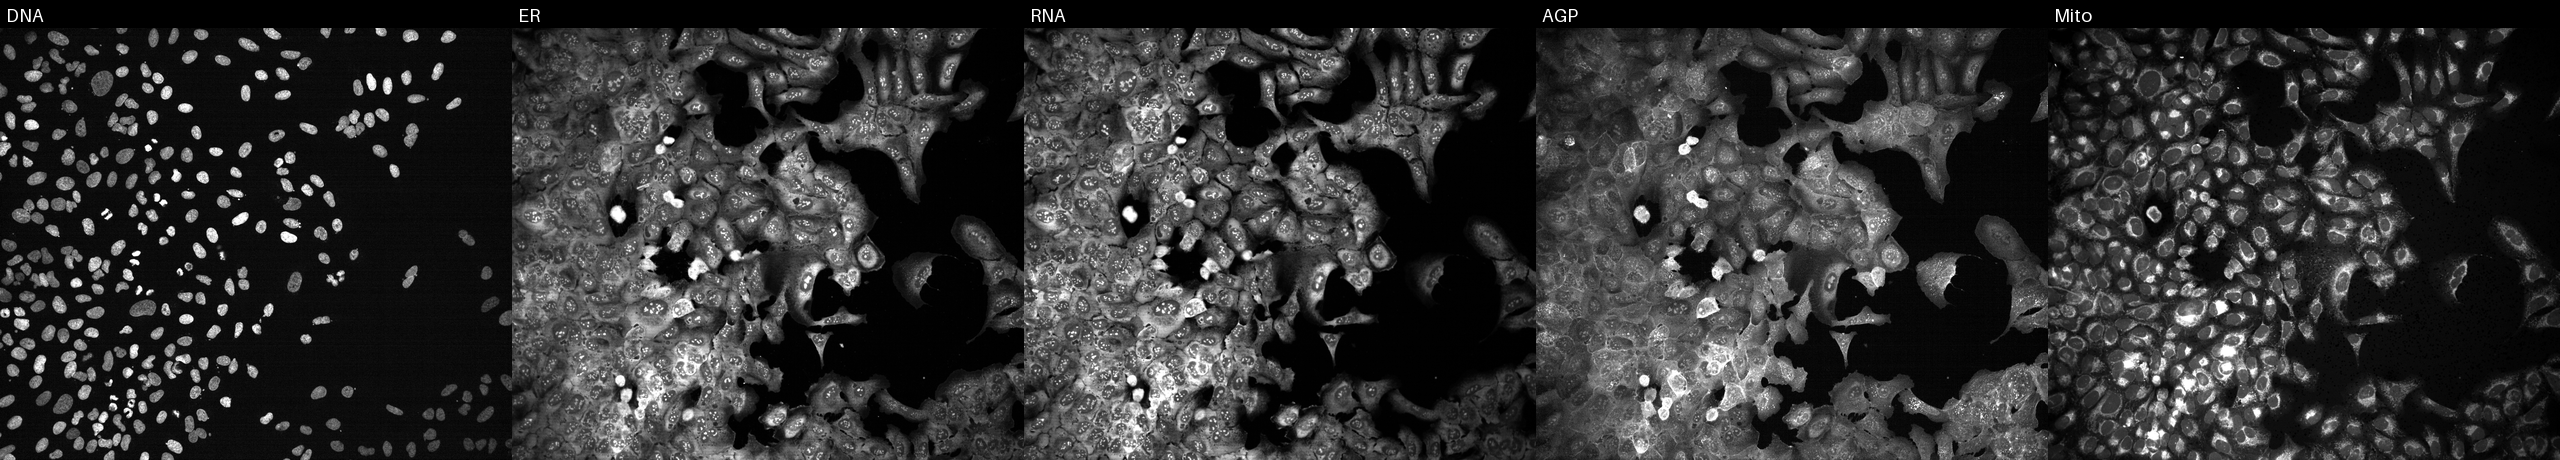
U2OS cells, Cell Painting assay, following CRISPR knockout of MOCS2 (JUMP id JCP2022_804236). From left to right: DNA (nuclei); ER (endoplasmic reticulum); RNA (nucleoli and cytoplasmic RNA); AGP (actin cytoskeleton, Golgi, and plasma membrane); Mito (mitochondria). Each panel is percentile-stretched 16-bit fluorescence.